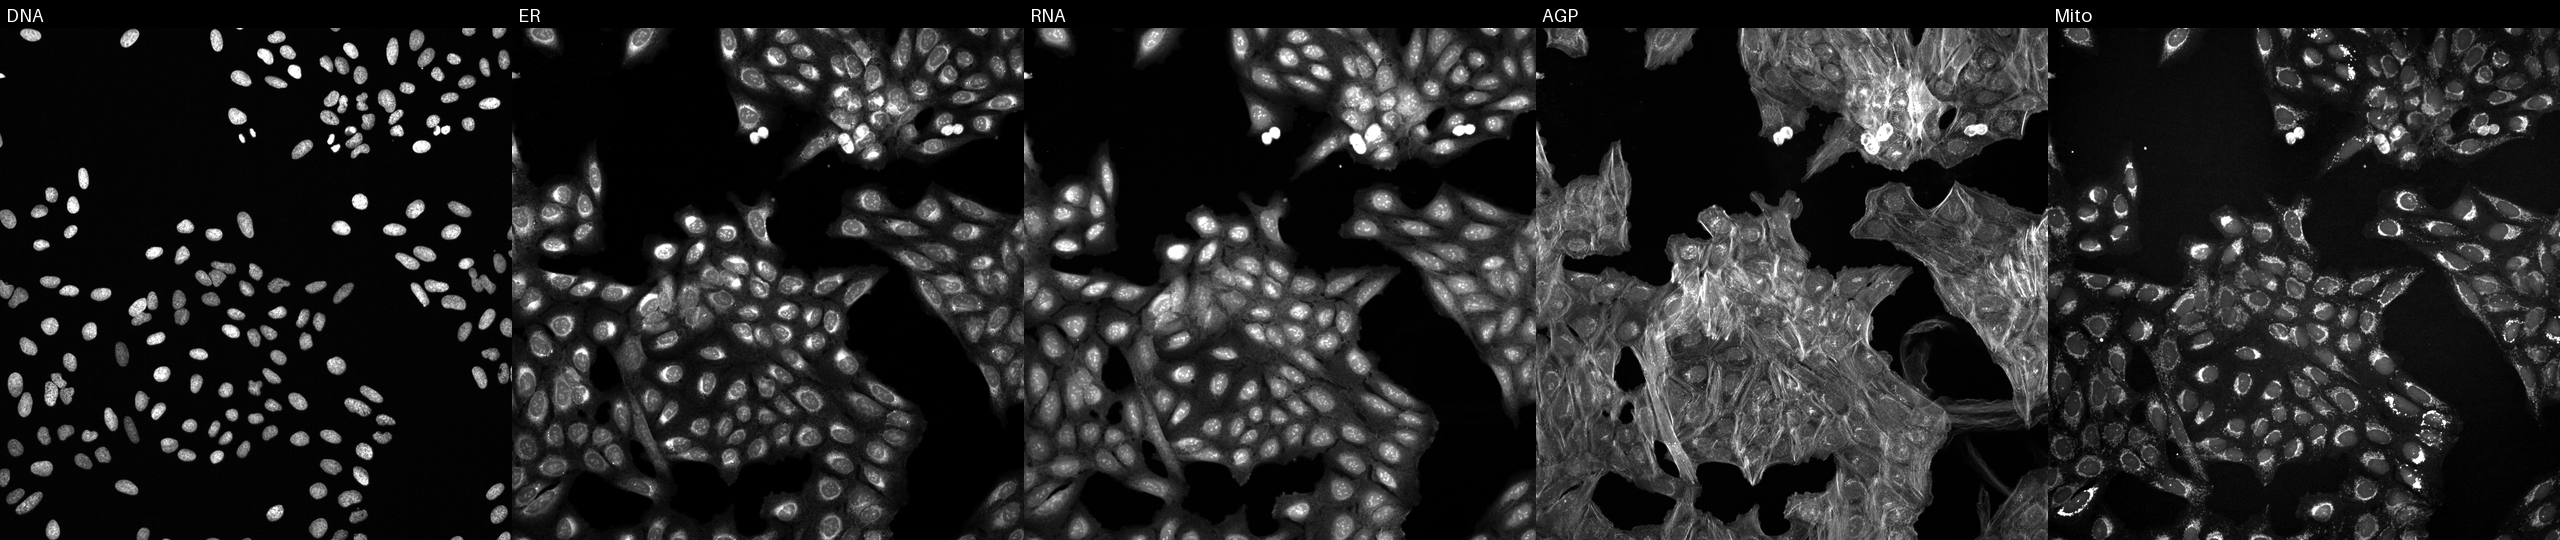
Five-channel Cell Painting image of U2OS cells exposed to a small-molecule compound (InChIKey MIJYBGHVGUBSFL-UHFFFAOYSA-N). Panels show, left to right, DNA, ER, RNA, AGP, and Mito.